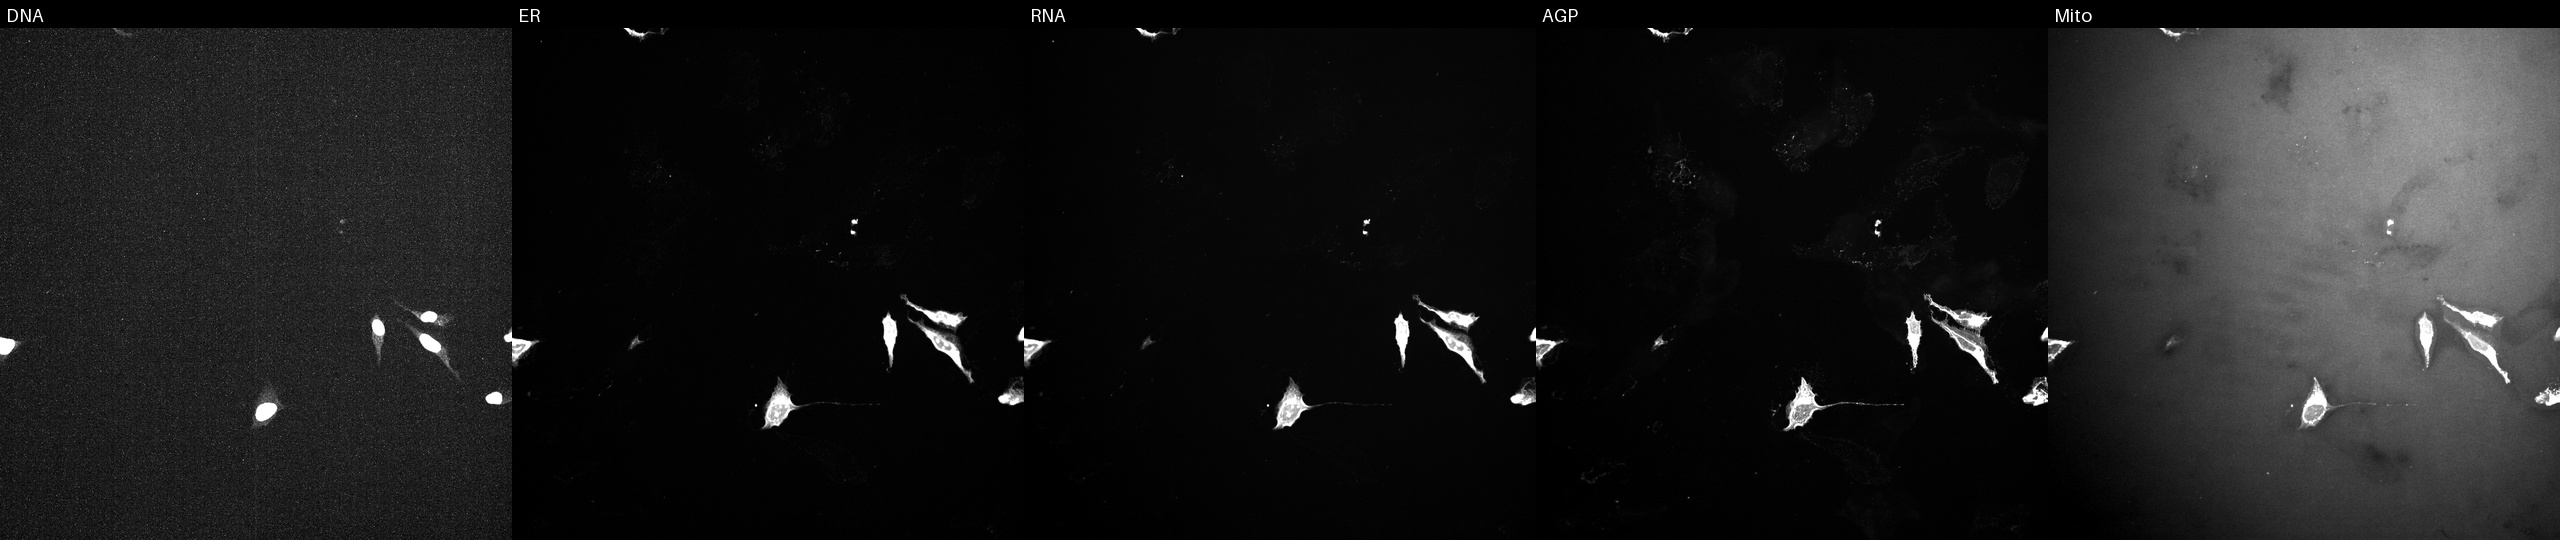
U2OS cells, Cell Painting assay, treated with a small-molecule compound (InChIKey BBDGBGOVJPEFBT-UHFFFAOYSA-N) [SMILES: c1cc(-c2cnn3cc(-c4ccc(N5CCNCC5)cc4)cnc23)c2cccnc2c1]. Channels (left→right): DNA, ER, RNA, AGP, and Mito. Each panel is percentile-stretched 16-bit fluorescence.